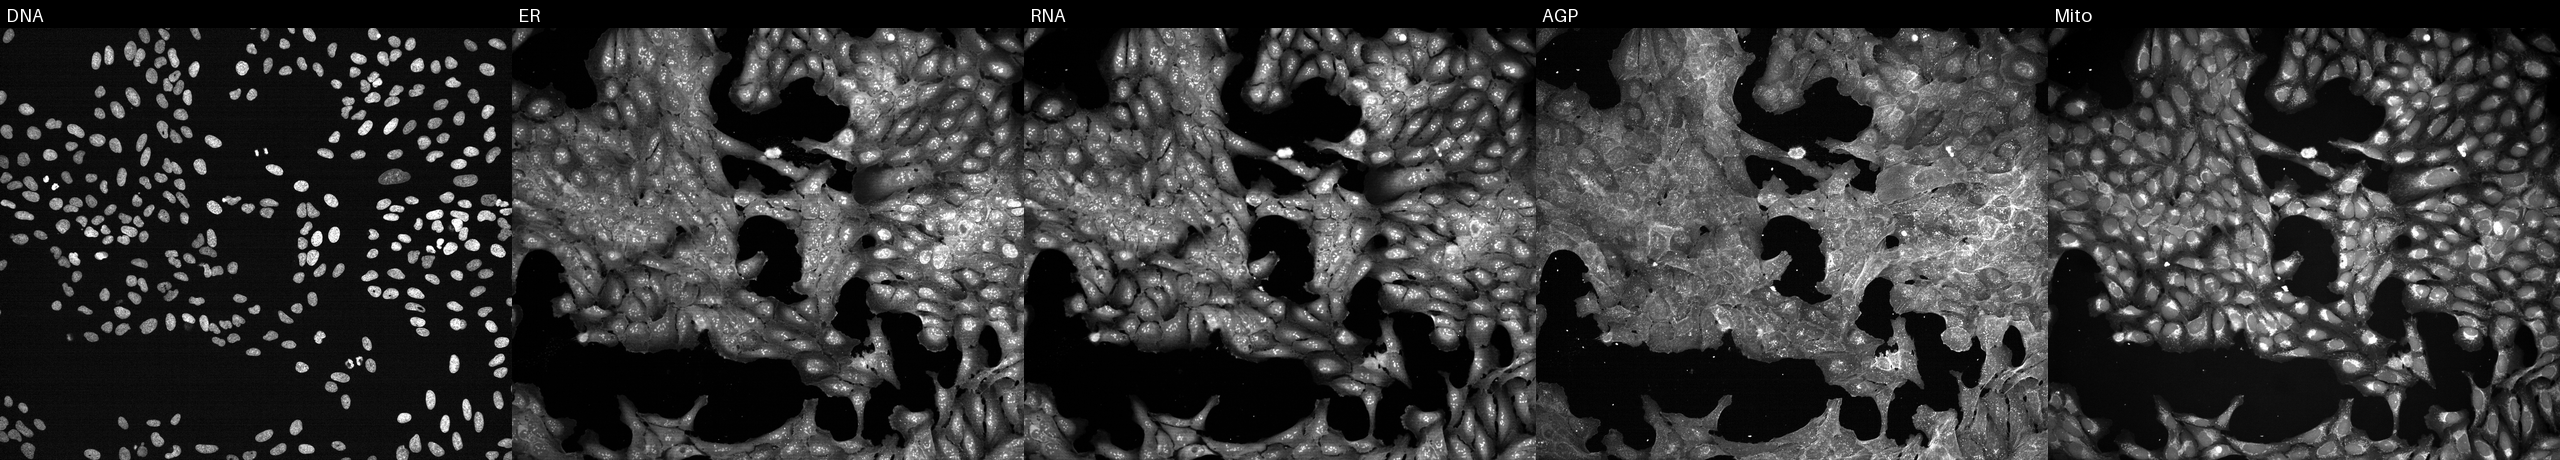
U2OS cells, Cell Painting assay, exposed to DMSO alone as a negative control. From left to right: DNA, ER, RNA, AGP, and Mito. Each panel is percentile-stretched 16-bit fluorescence. Source 7, plate CP2-SC1-25, well E05.